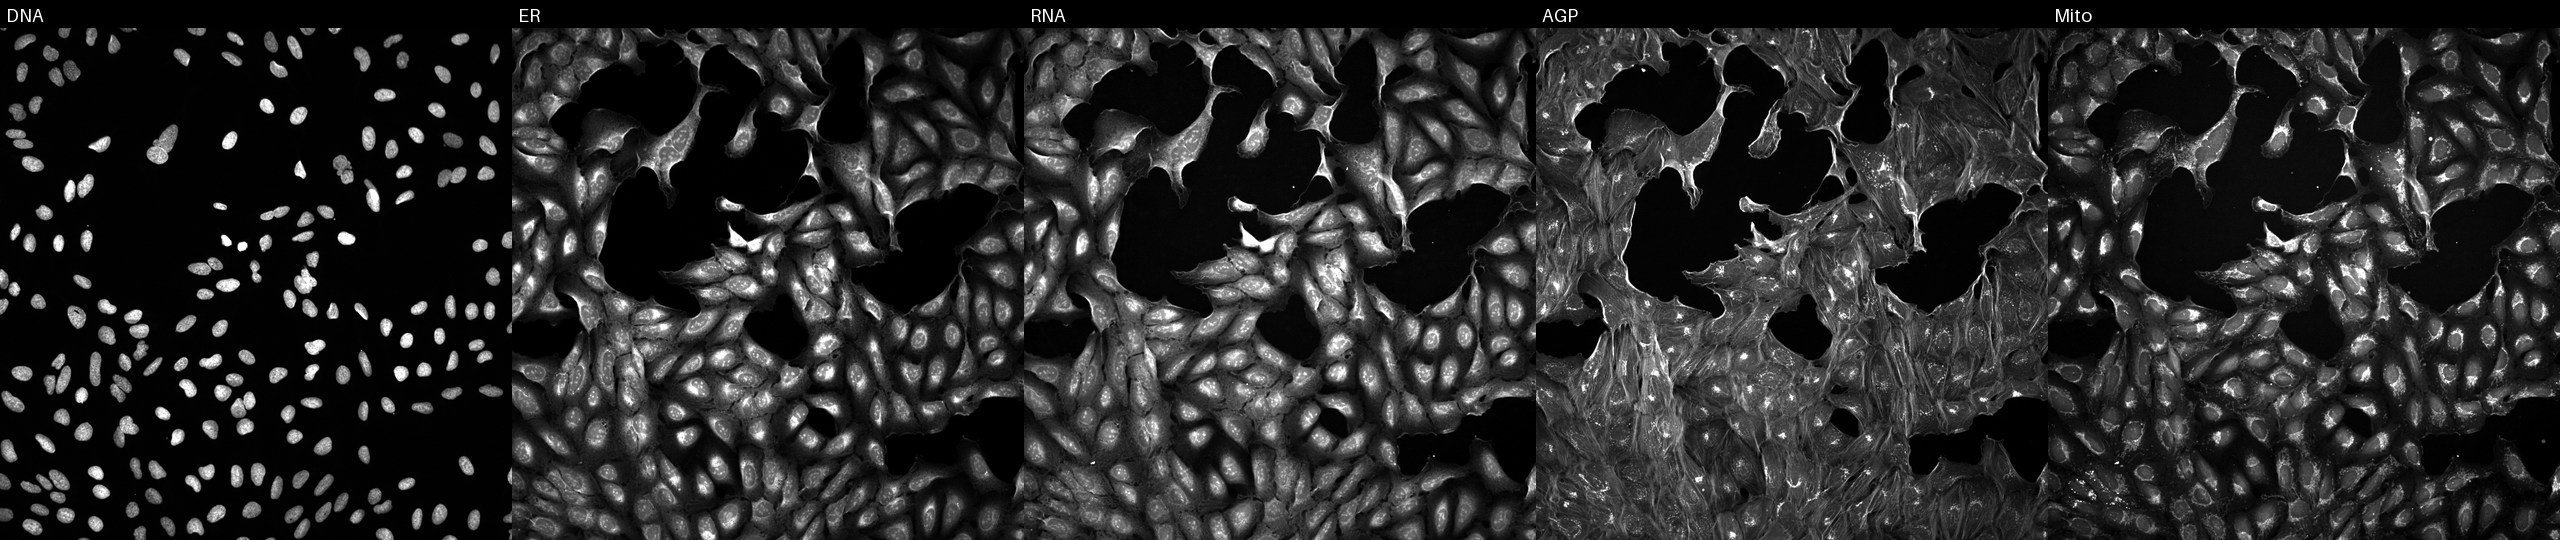
Five-channel Cell Painting image of U2OS cells treated with a small-molecule compound (InChIKey ZJVFLBOZORBYFE-UHFFFAOYSA-N) (JUMP id JCP2022_113779). The five panels, left to right, show Hoechst 33342, concanavalin A, SYTO 14, phalloidin and WGA, MitoTracker.